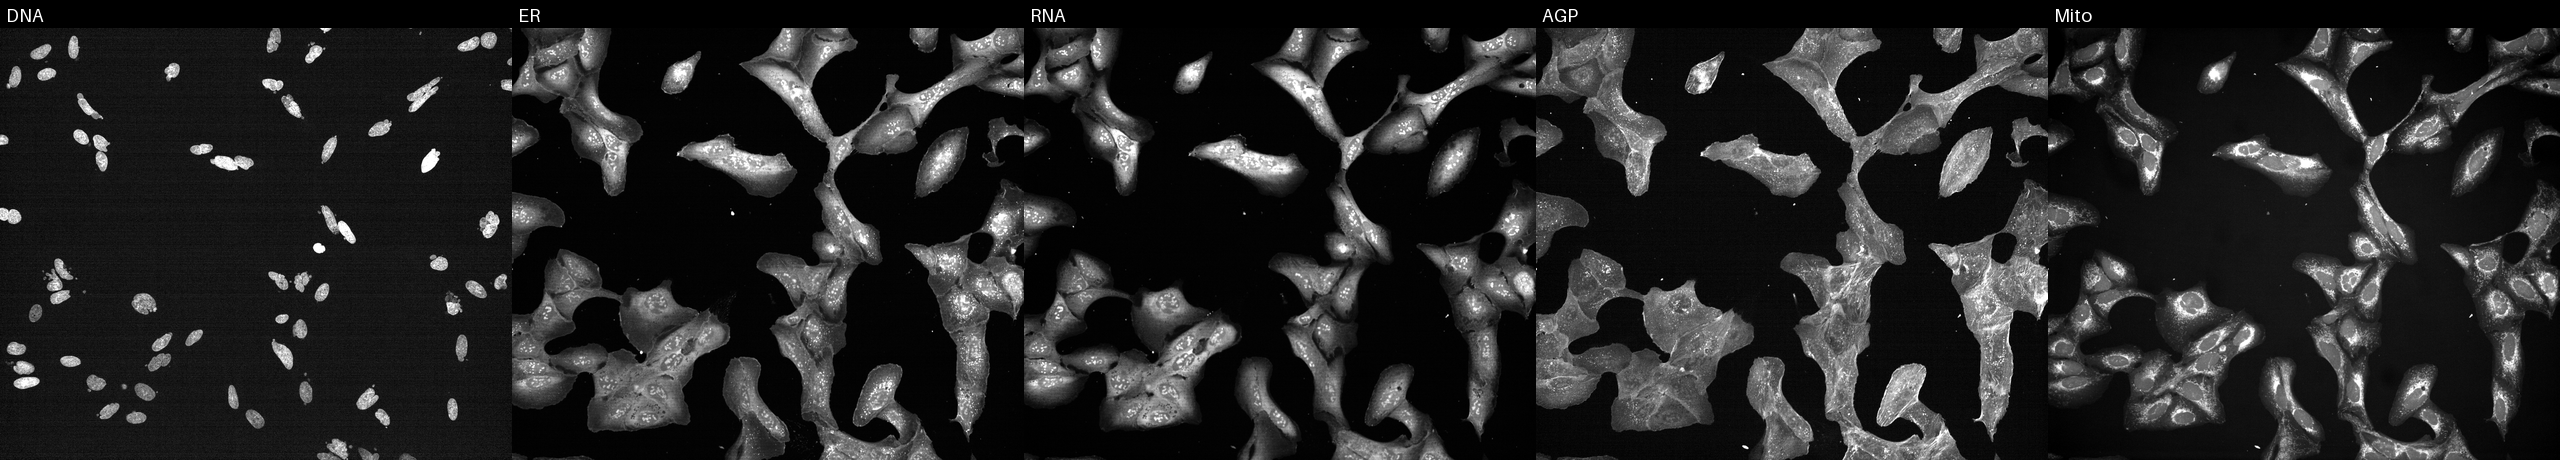
Five-channel Cell Painting image of U2OS cells treated with a small-molecule compound (InChIKey KRBSMMVJJVHVCB-UHFFFAOYSA-N) [SMILES: COC(C(=O)n1cc2[nH][nH]c(=NC(O)c3ccc(N4CCN(C)CC4)cc3)c2c1)c1ccccc1]. Channels (left→right): DNA (nuclei); ER (endoplasmic reticulum); RNA (nucleoli and cytoplasmic RNA); AGP (actin cytoskeleton, Golgi, and plasma membrane); Mito (mitochondria). Source 7, plate CP3-SC1-25, well J07.